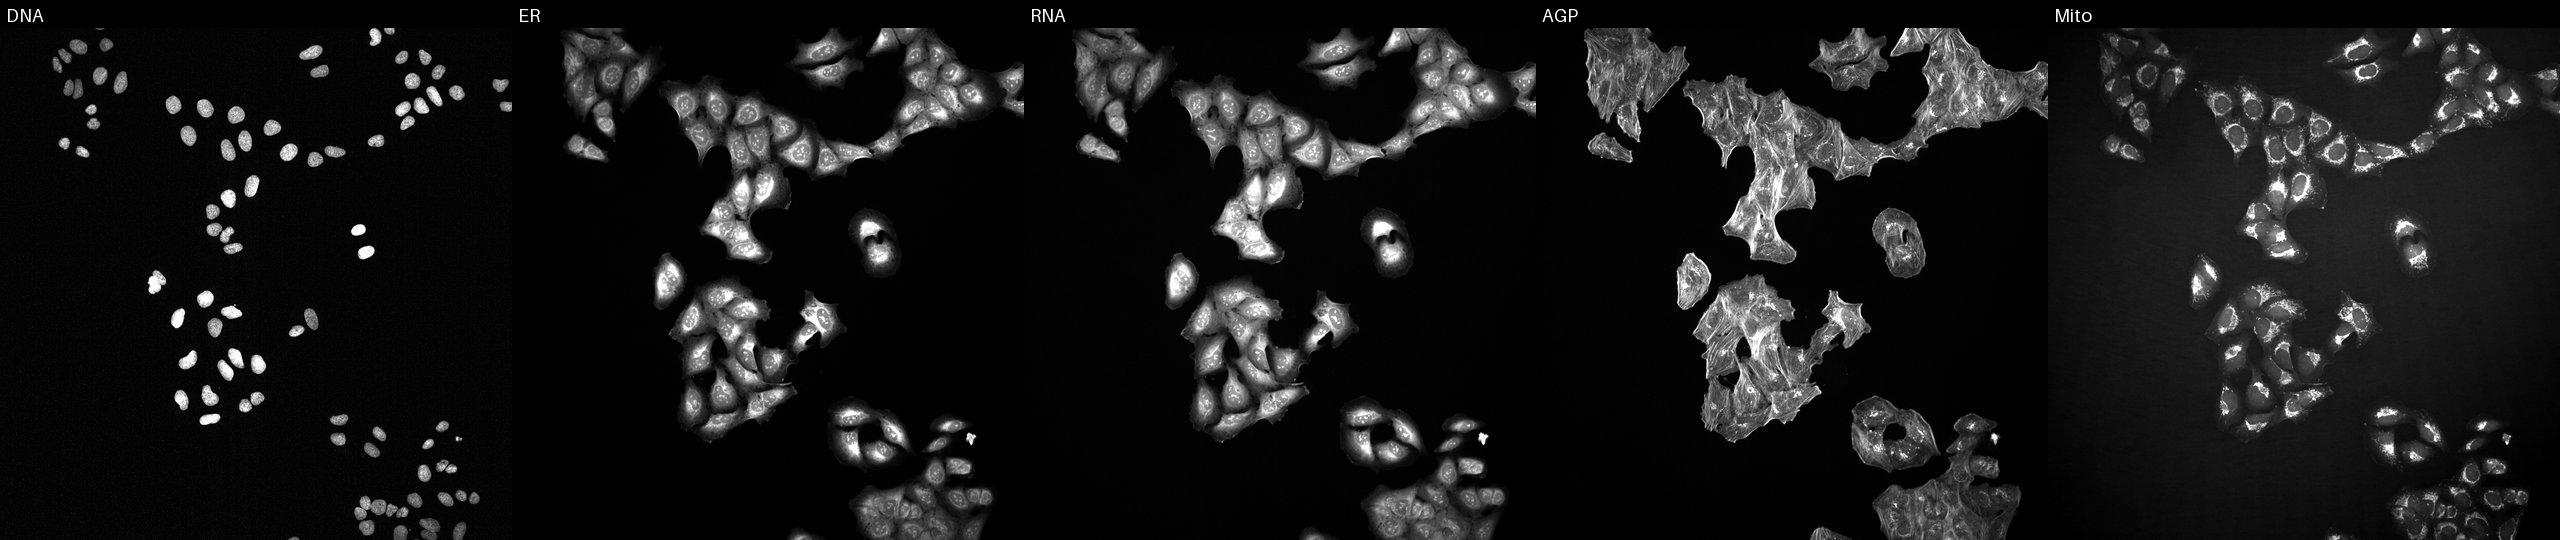
The five panels, left to right, show DNA, ER, RNA, AGP, and Mito. U2OS osteosarcoma cells treated with NVS-PAK1-1 (positive-control compound) (JUMP id JCP2022_064022). Cell Painting assay, JUMP-CP dataset.